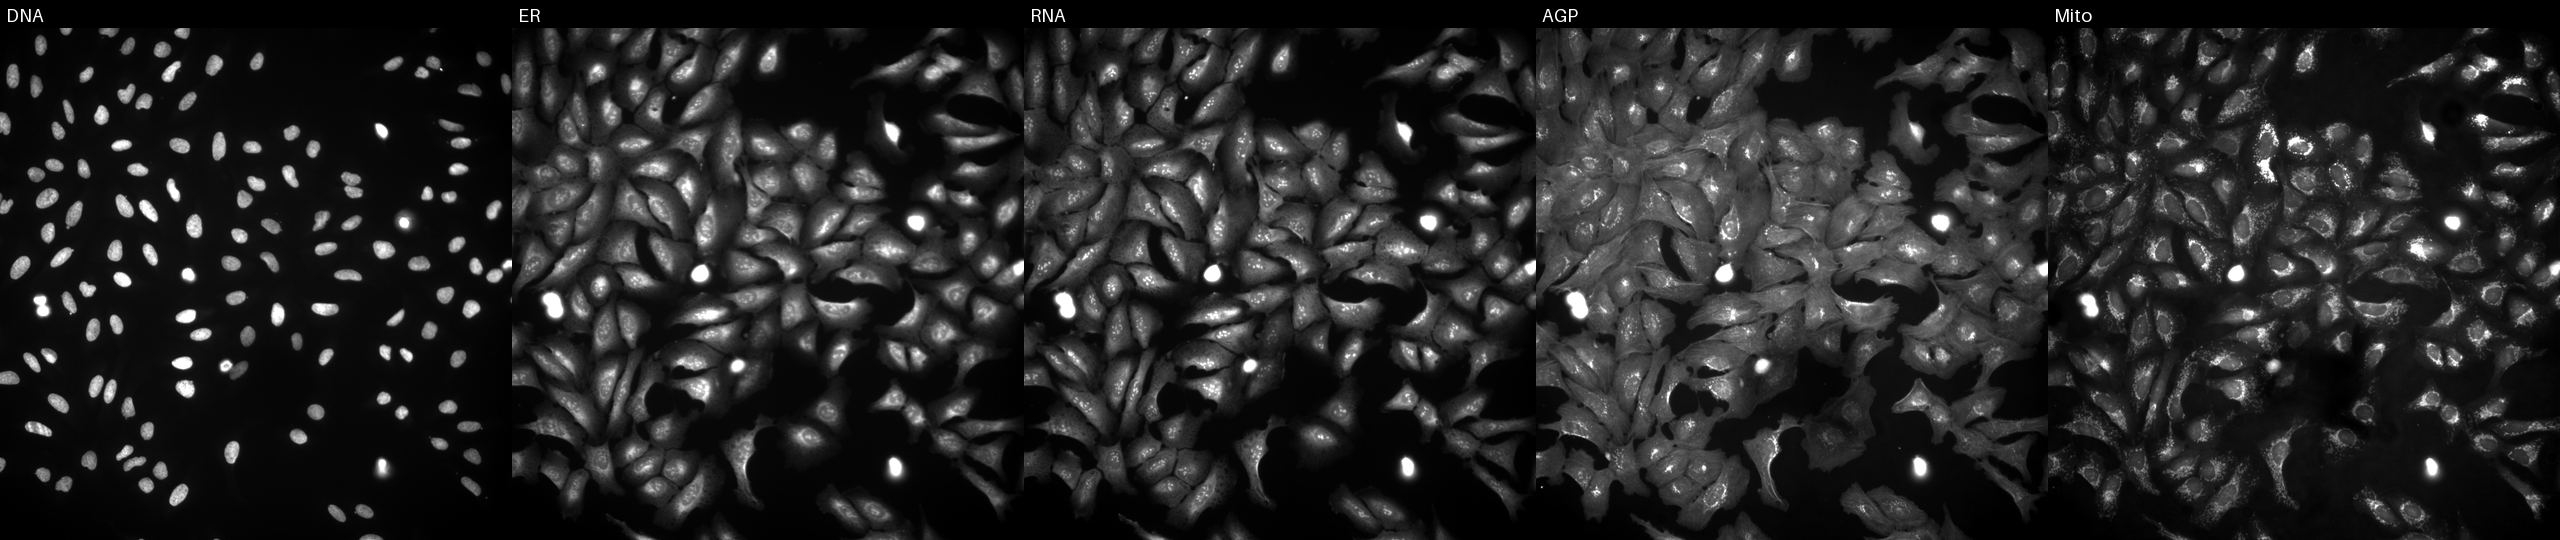
Five-channel Cell Painting image of U2OS cells transduced with an ORF construct for TFAM. Panels show, left to right, DNA (nuclei); ER (endoplasmic reticulum); RNA (nucleoli and cytoplasmic RNA); AGP (actin cytoskeleton, Golgi, and plasma membrane); Mito (mitochondria).